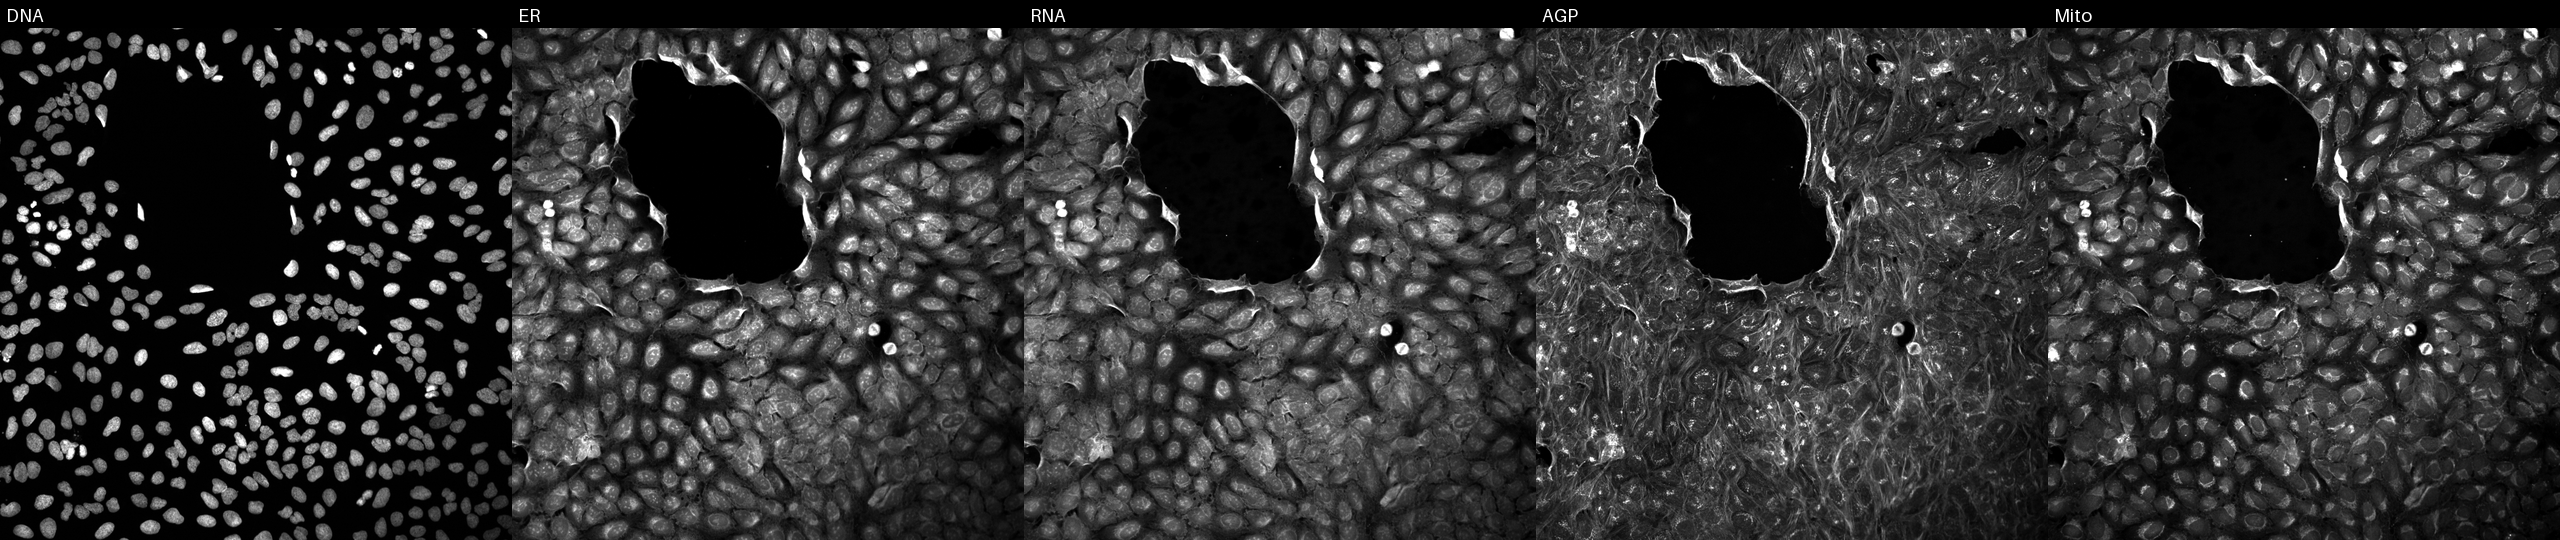
U2OS cells, Cell Painting assay, treated with a small-molecule compound. The five panels, left to right, show Hoechst 33342, concanavalin A, SYTO 14, phalloidin and WGA, MitoTracker. Each panel is percentile-stretched 16-bit fluorescence. Source 5, plate APTJUM105, well N21.